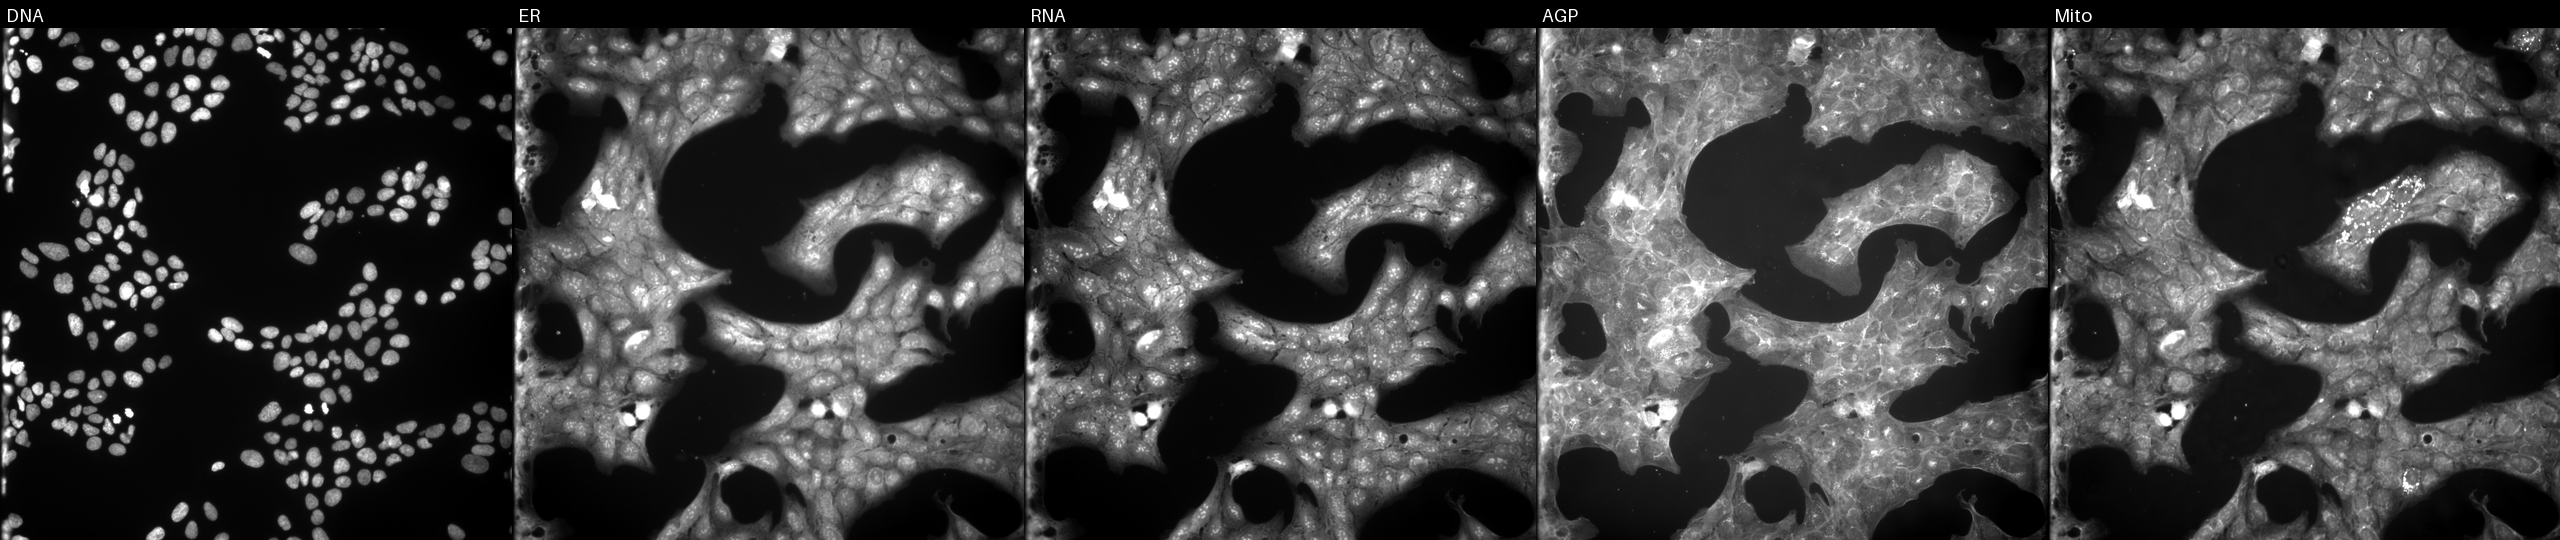
This image strip shows the five Cell Painting channels for a single field of U2OS cells perturbed with a small-molecule compound (InChIKey IBCXZJCWDGCXQT-UHFFFAOYSA-N) [SMILES: c1ccc(-c2[nH]ncc2-c2ccnc3ccccc23)nc1]. The five panels, left to right, show Hoechst 33342, concanavalin A, SYTO 14, phalloidin and WGA, MitoTracker.